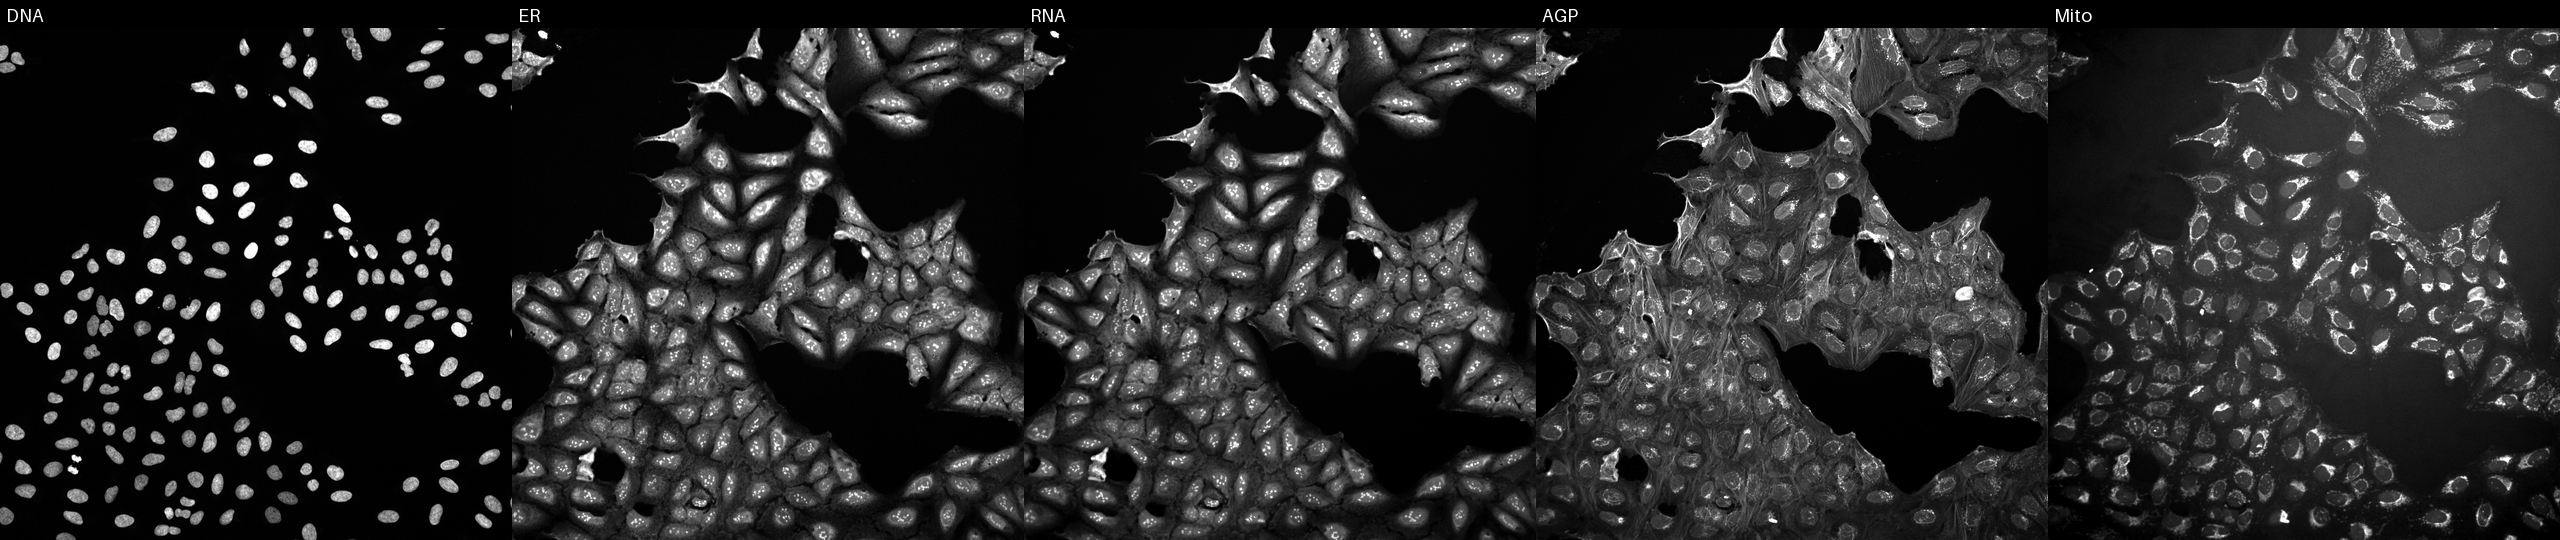
Five-channel Cell Painting image of U2OS cells in an empty control well (no perturbation). The five panels, left to right, show DNA, ER, RNA, AGP, and Mito. Source 10, plate Dest210531-152149, well B06.